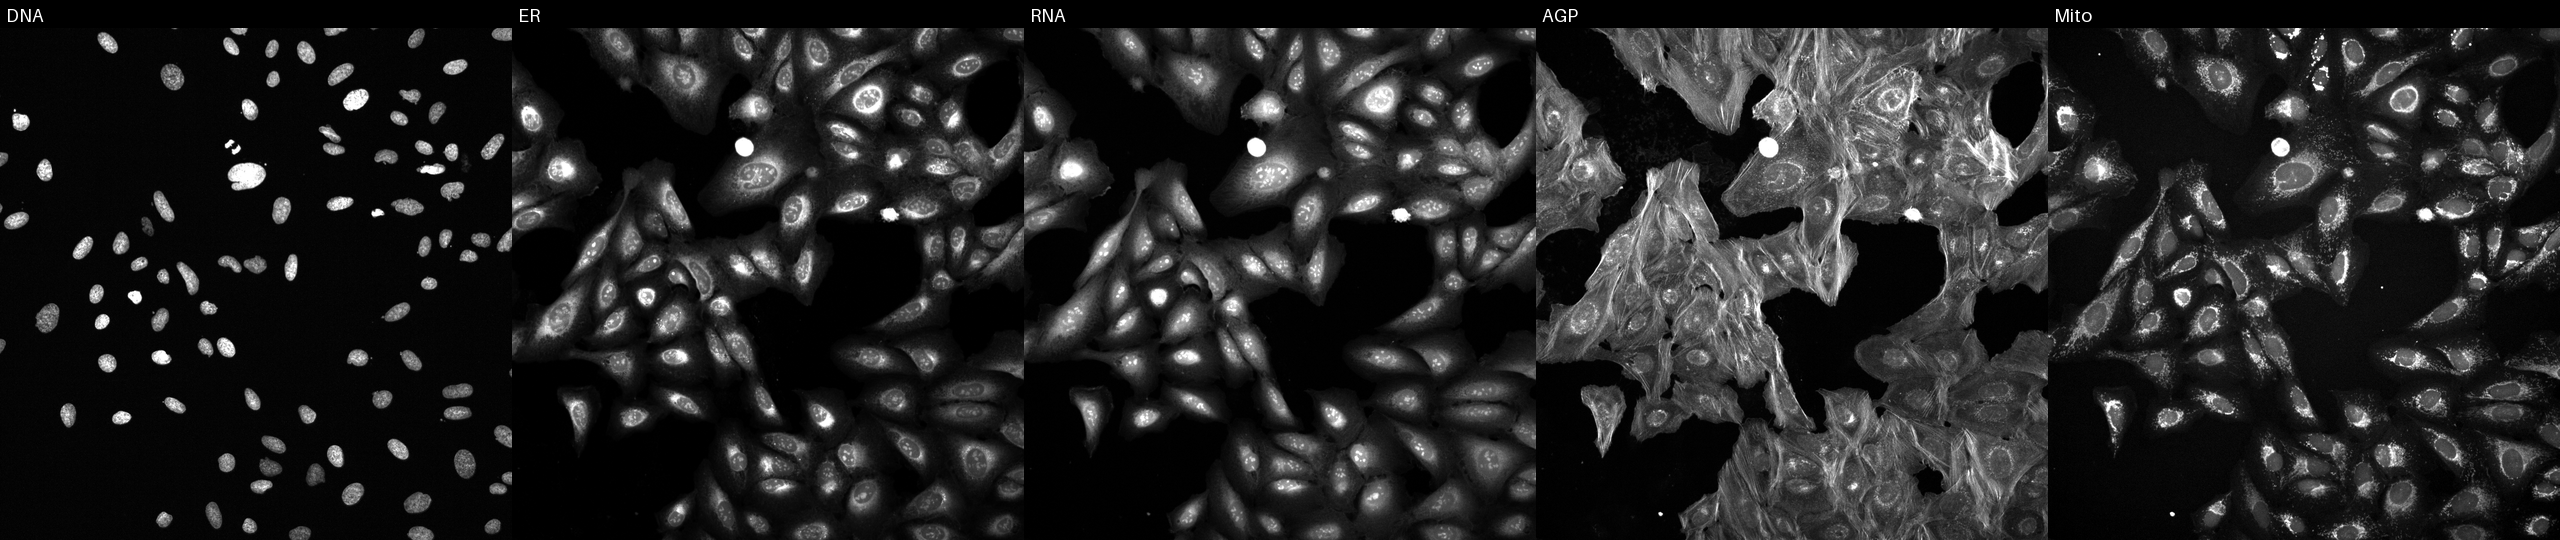
High-content fluorescence microscopy (Cell Painting). Cell line: U2OS. Perturbation: perturbed with a small-molecule compound (InChIKey CAOWNCTTWGSKDO-UHFFFAOYSA-N) [SMILES: N=c1[nH]c(F)nc2c1ncn2C1OC(CO[PH](=O)(=O)O)C(O)C1O] (JUMP id JCP2022_009886). Channels (left→right): DNA, ER, RNA, AGP, and Mito. Source 6, plate 110000293081, well K05.